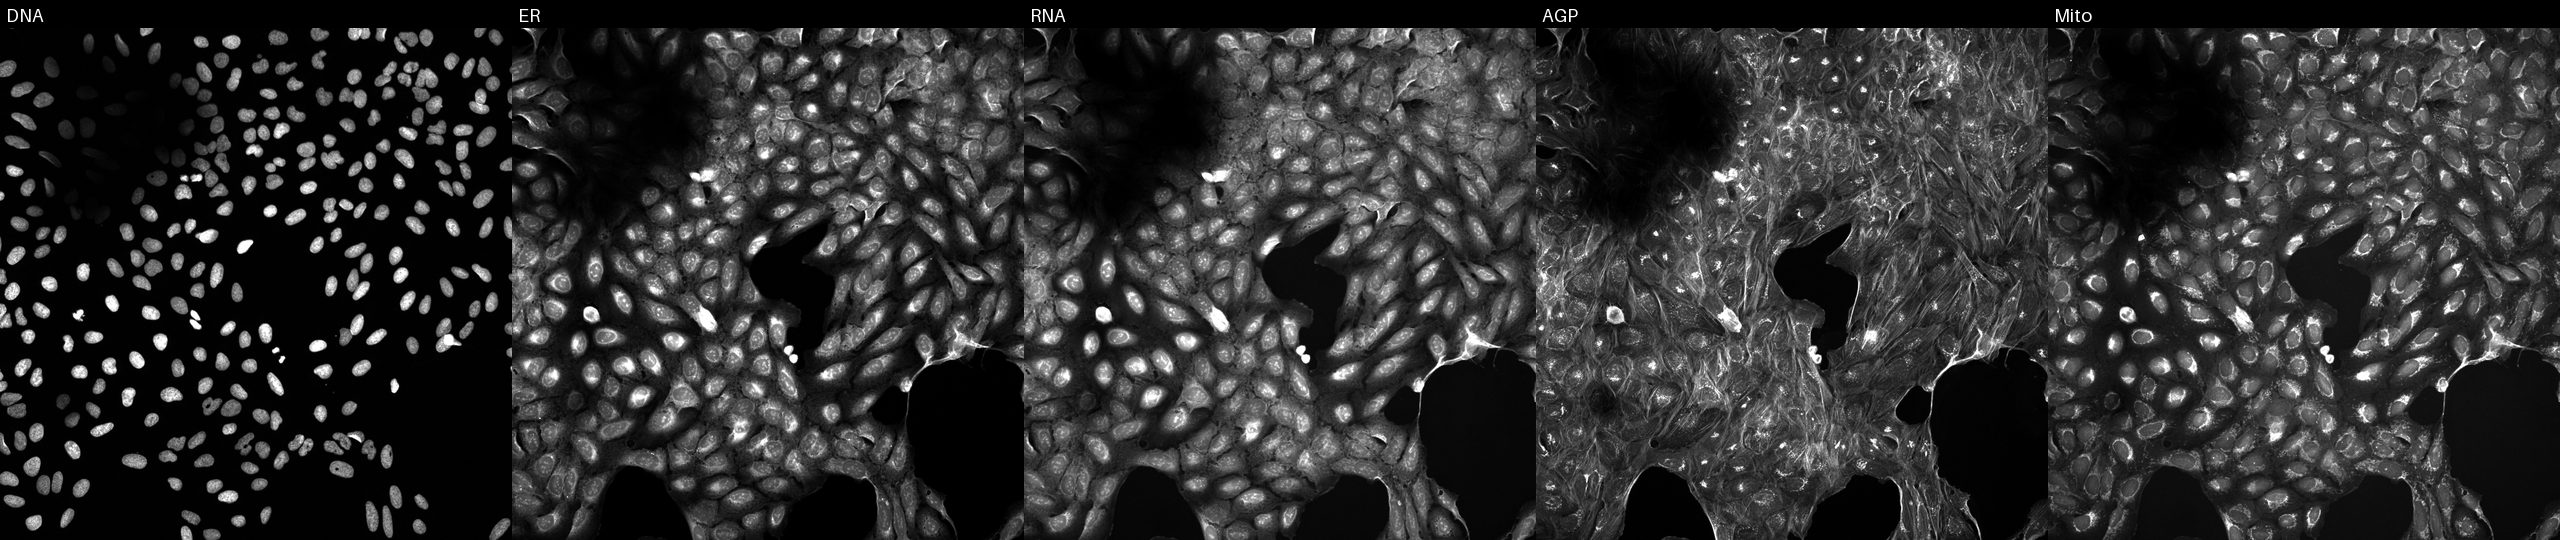
This image strip shows the five Cell Painting channels for a single field of U2OS cells treated with a small-molecule compound (InChIKey LGEQQWMQCRIYKG-UHFFFAOYSA-N) [SMILES: CCCCCC=CCC=CCC=CCC=CCCCC(=O)NCCO] (JUMP id JCP2022_049224). Channels (left→right): DNA (nuclei); ER (endoplasmic reticulum); RNA (nucleoli and cytoplasmic RNA); AGP (actin cytoskeleton, Golgi, and plasma membrane); Mito (mitochondria).